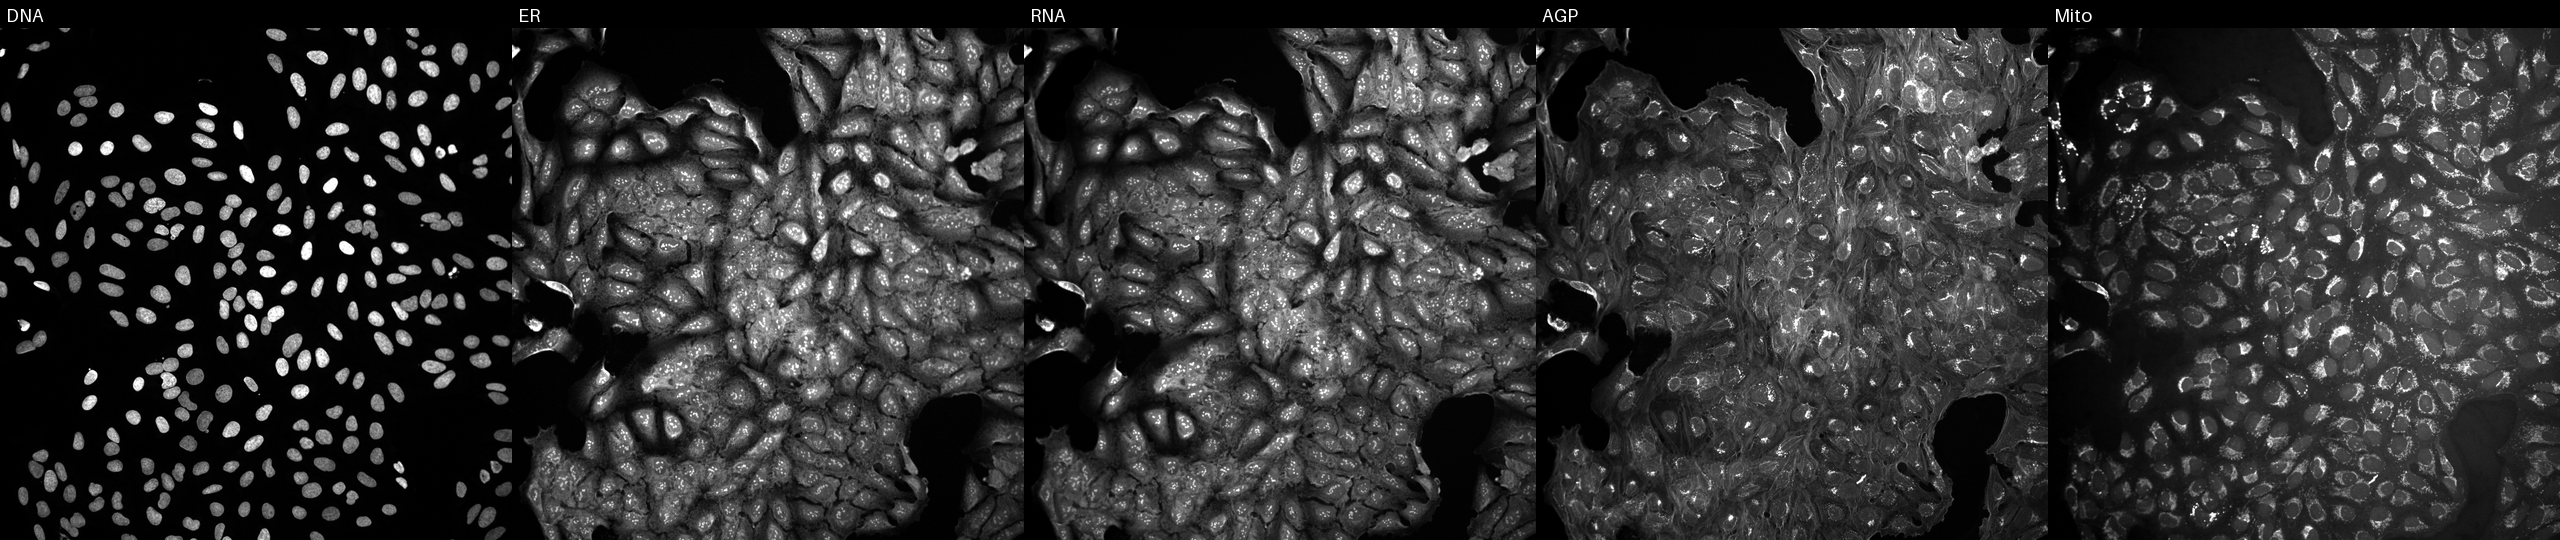
High-content fluorescence microscopy (Cell Painting). Cell line: U2OS. Perturbation: exposed to a small-molecule compound. Channels (left→right): DNA, ER, RNA, AGP, and Mito. Source 10, plate Dest210531-152149, well N21.